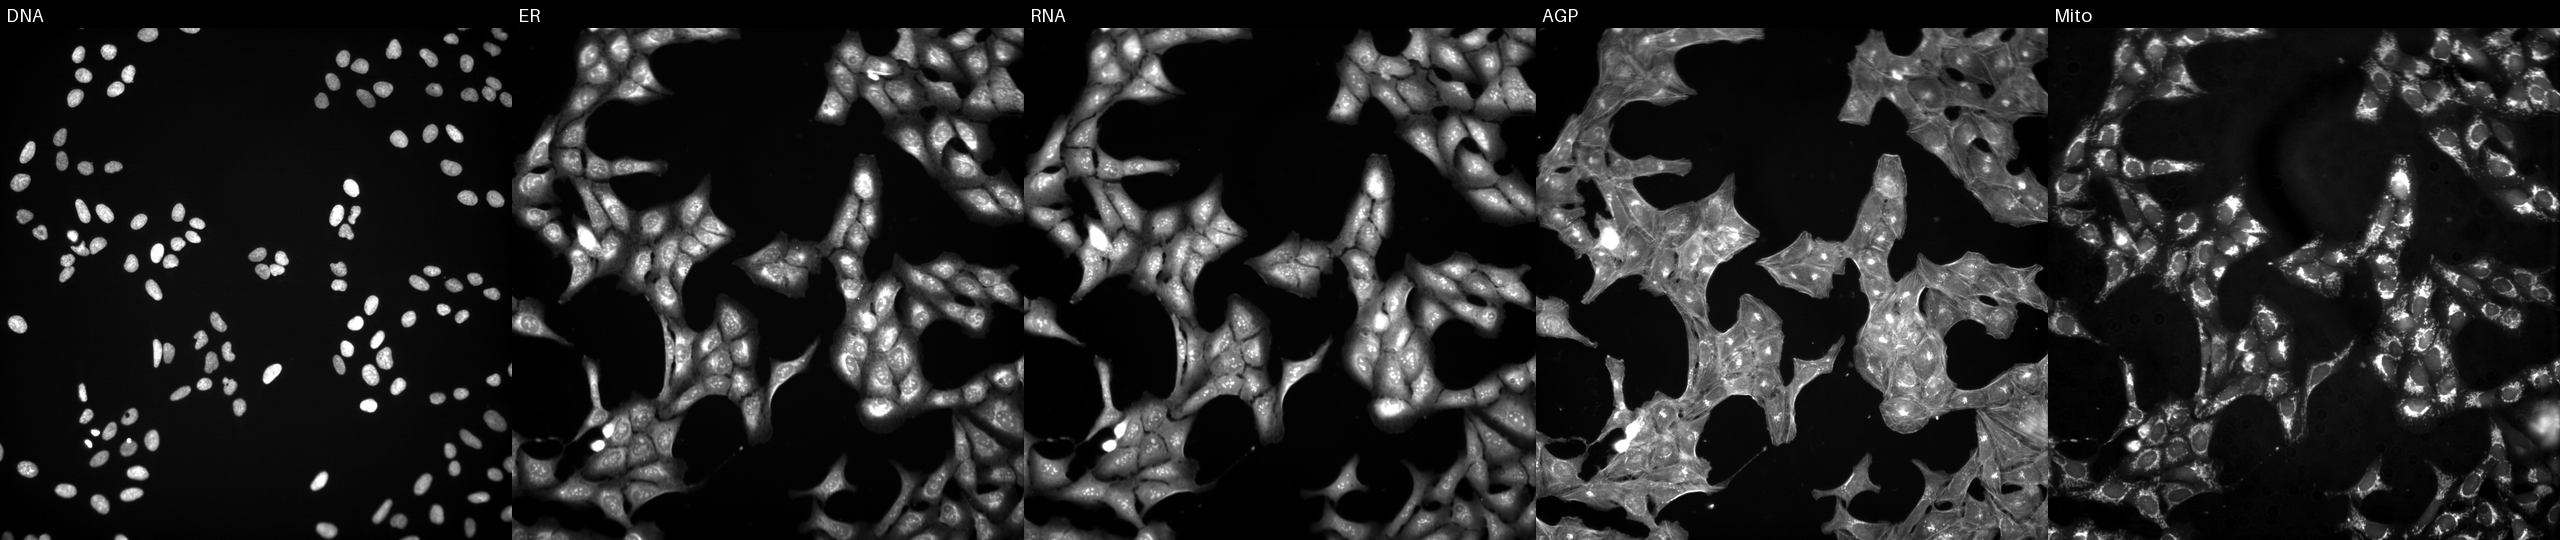
U2OS cells, Cell Painting assay, exposed to a small-molecule compound (InChIKey JZFPYUNJRRFVQU-UHFFFAOYSA-N) [SMILES: O=C(O)c1ccc[nH]c1=Nc1cccc(C(F)(F)F)c1]. Panels show, left to right, Hoechst 33342, concanavalin A, SYTO 14, phalloidin and WGA, MitoTracker. Each panel is percentile-stretched 16-bit fluorescence. Source 3, plate JCPQC053, well P22.